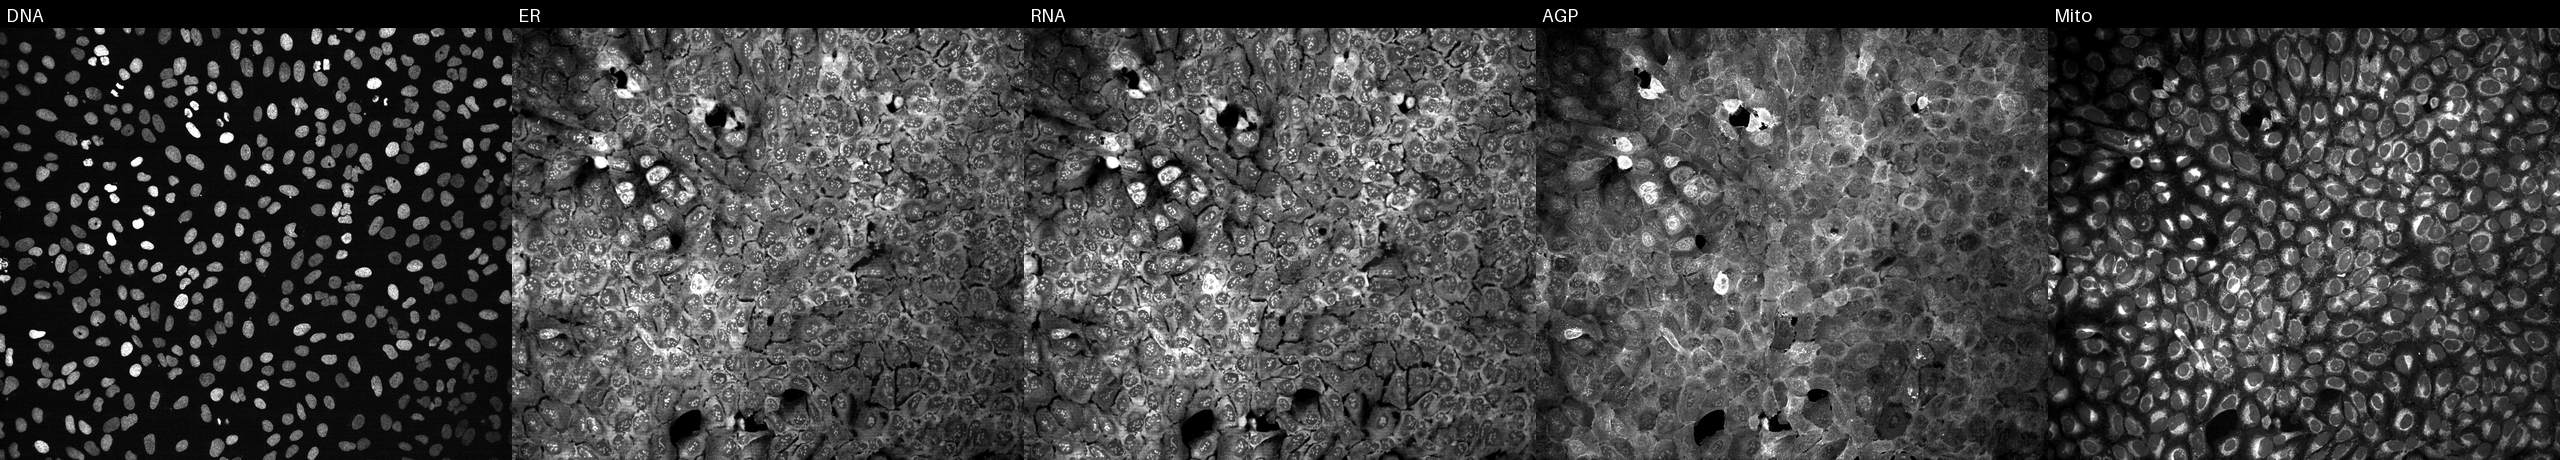
High-content fluorescence microscopy (Cell Painting). Cell line: U2OS. Perturbation: CRISPR-edited to disrupt ISG20 (JUMP id JCP2022_803477). From left to right: DNA, ER, RNA, AGP, and Mito.